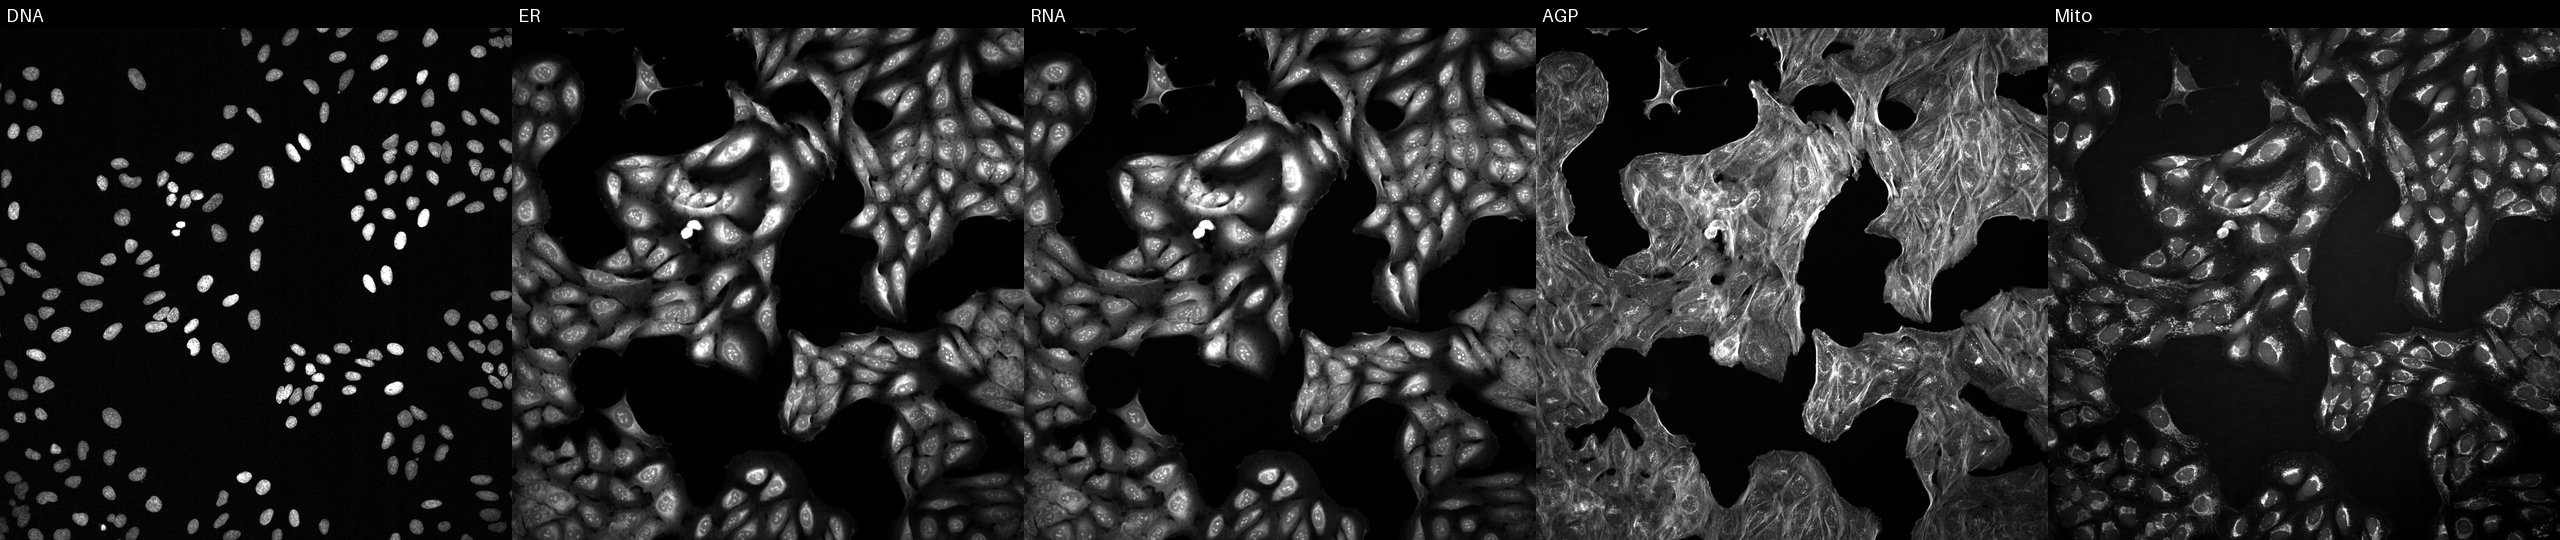
This image strip shows the five Cell Painting channels for a single field of U2OS cells treated with a small-molecule compound (InChIKey PJGLWOUDCPYTSJ-UHFFFAOYSA-N) (JUMP id JCP2022_068976). From left to right: DNA, ER, RNA, AGP, and Mito. Source 2, plate 1053601756, well K14.